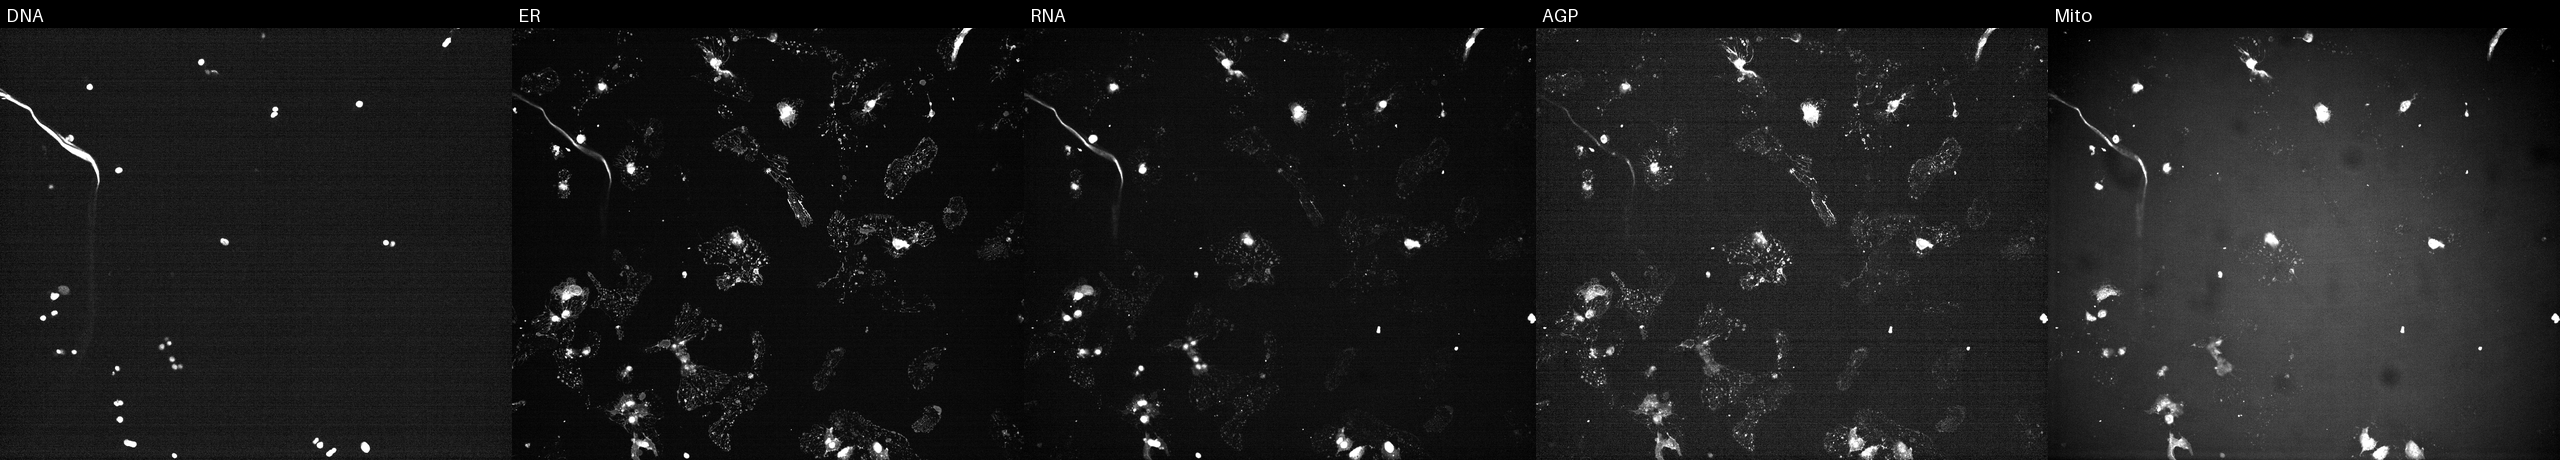
JUMP Cell Painting — TARGET2 plate. U2OS cells perturbed with a small-molecule compound (InChIKey CANBMWXJDLUDFF-UHFFFAOYSA-N) [SMILES: Cc1ccc(N=C2CC(=O)c3sc(C)nc3C2=O)cc1] (JUMP id JCP2022_009867). The five panels, left to right, show DNA, ER, RNA, AGP, and Mito.